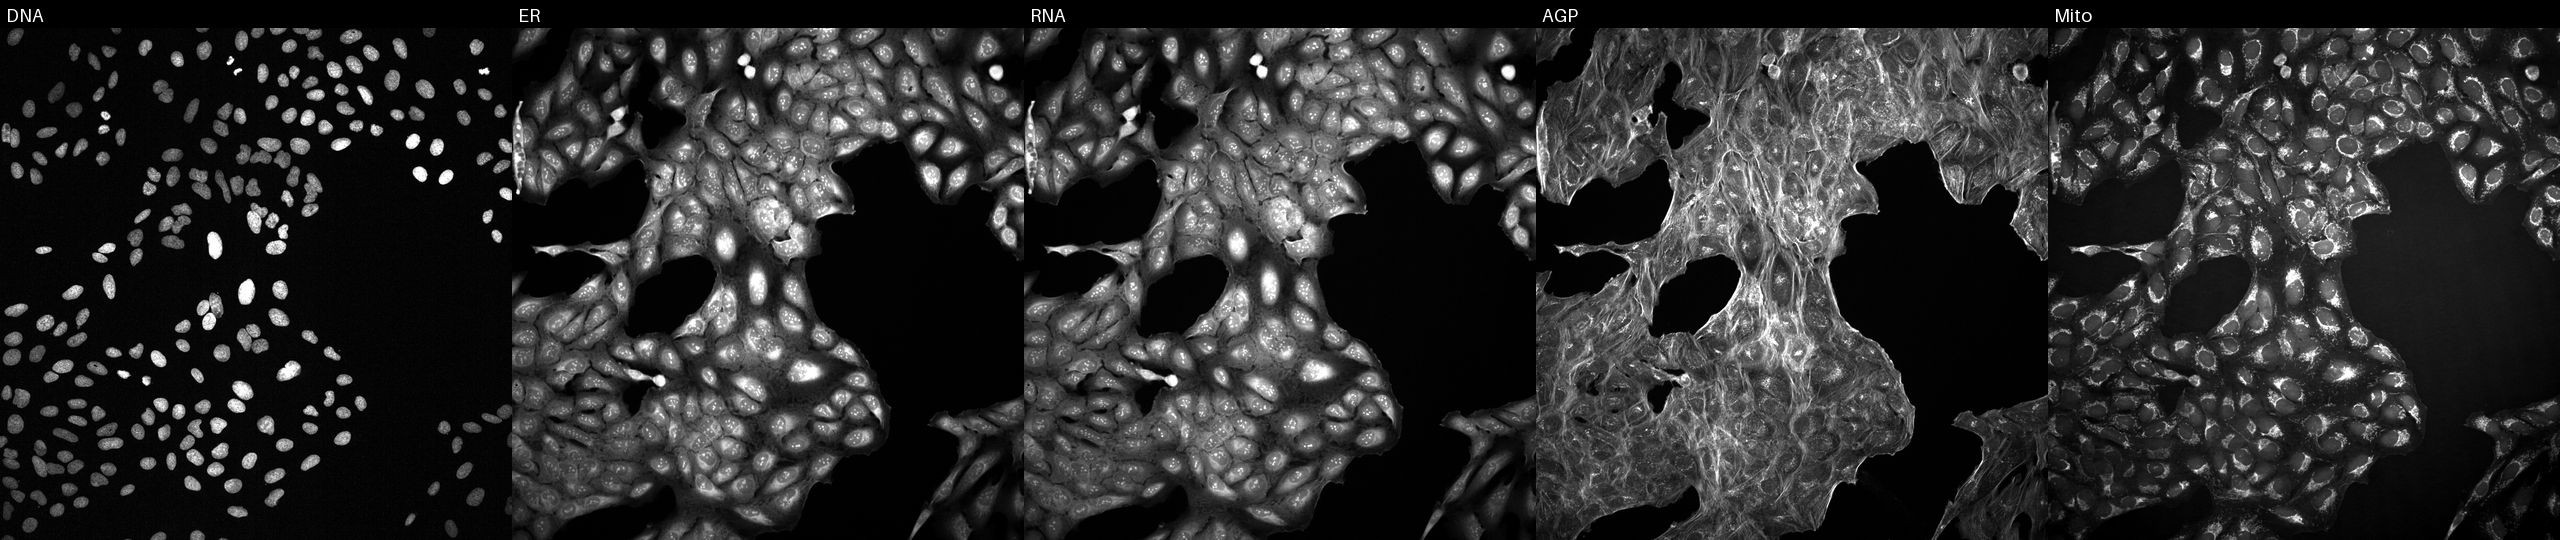
This image strip shows the five Cell Painting channels for a single field of U2OS cells exposed to a small-molecule compound [SMILES: C=c1[nH]c(=Cc2c(O)[nH]c3ccccc23)c(C)c1CCC(=O)O] (JUMP id JCP2022_026475). Panels show, left to right, DNA, ER, RNA, AGP, and Mito.